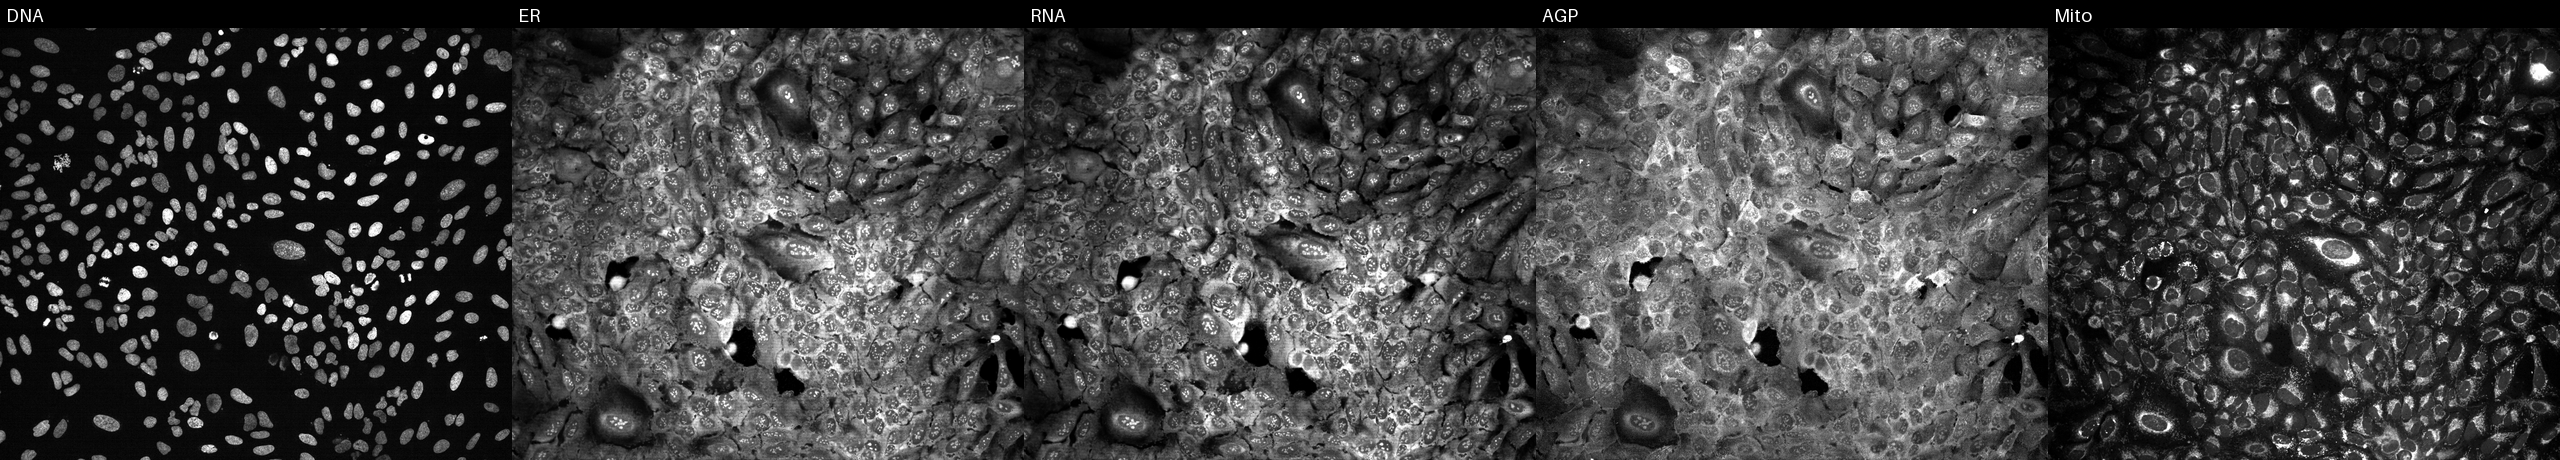
Five-channel Cell Painting image of U2OS cells CRISPR-edited to disrupt ACOX1. Channels (left→right): DNA, ER, RNA, AGP, and Mito.